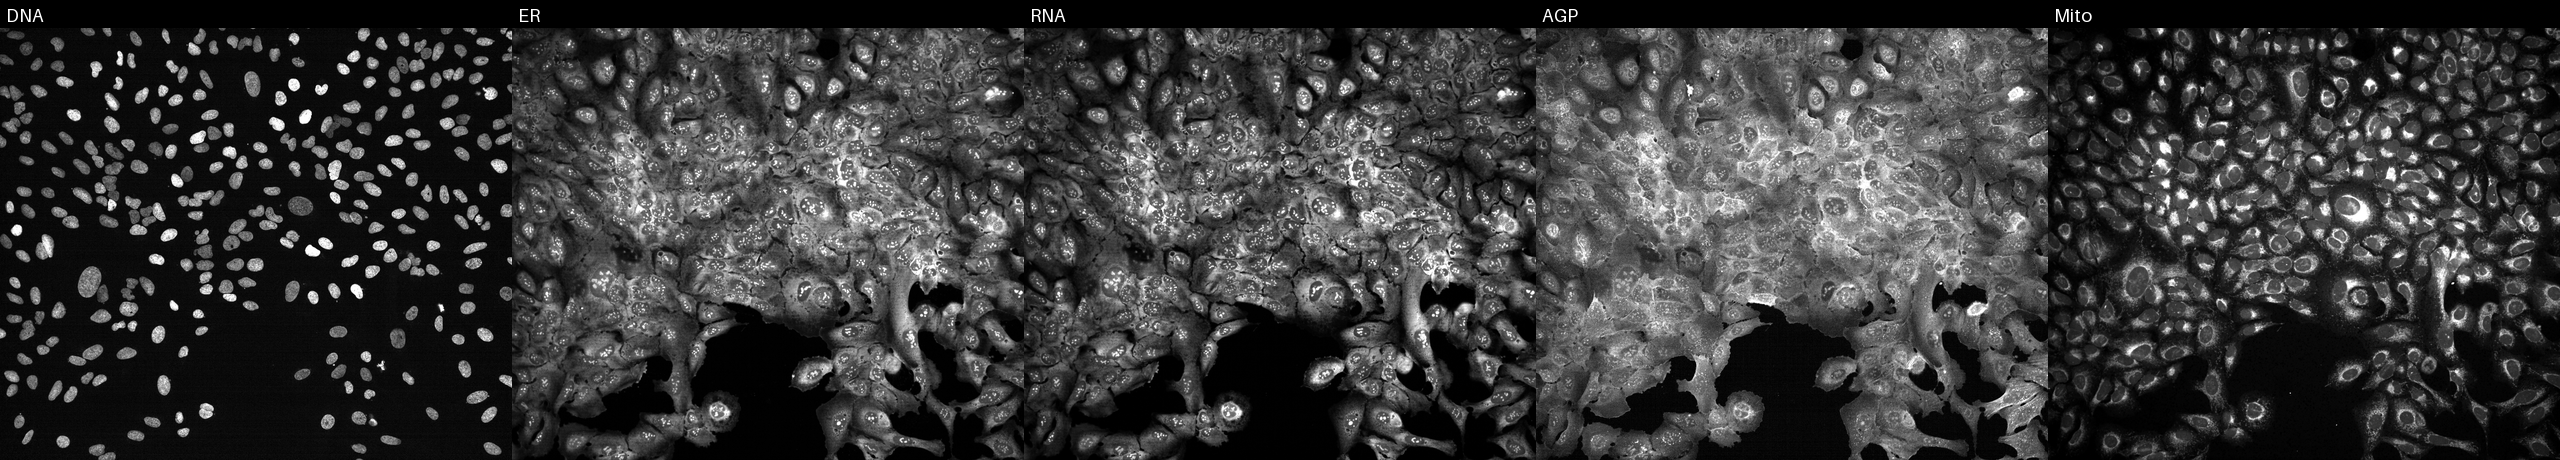
U2OS cells, Cell Painting assay, CRISPR-edited to disrupt EXOSC4 (JUMP id JCP2022_802210). From left to right: Hoechst 33342, concanavalin A, SYTO 14, phalloidin and WGA, MitoTracker. Each panel is percentile-stretched 16-bit fluorescence.